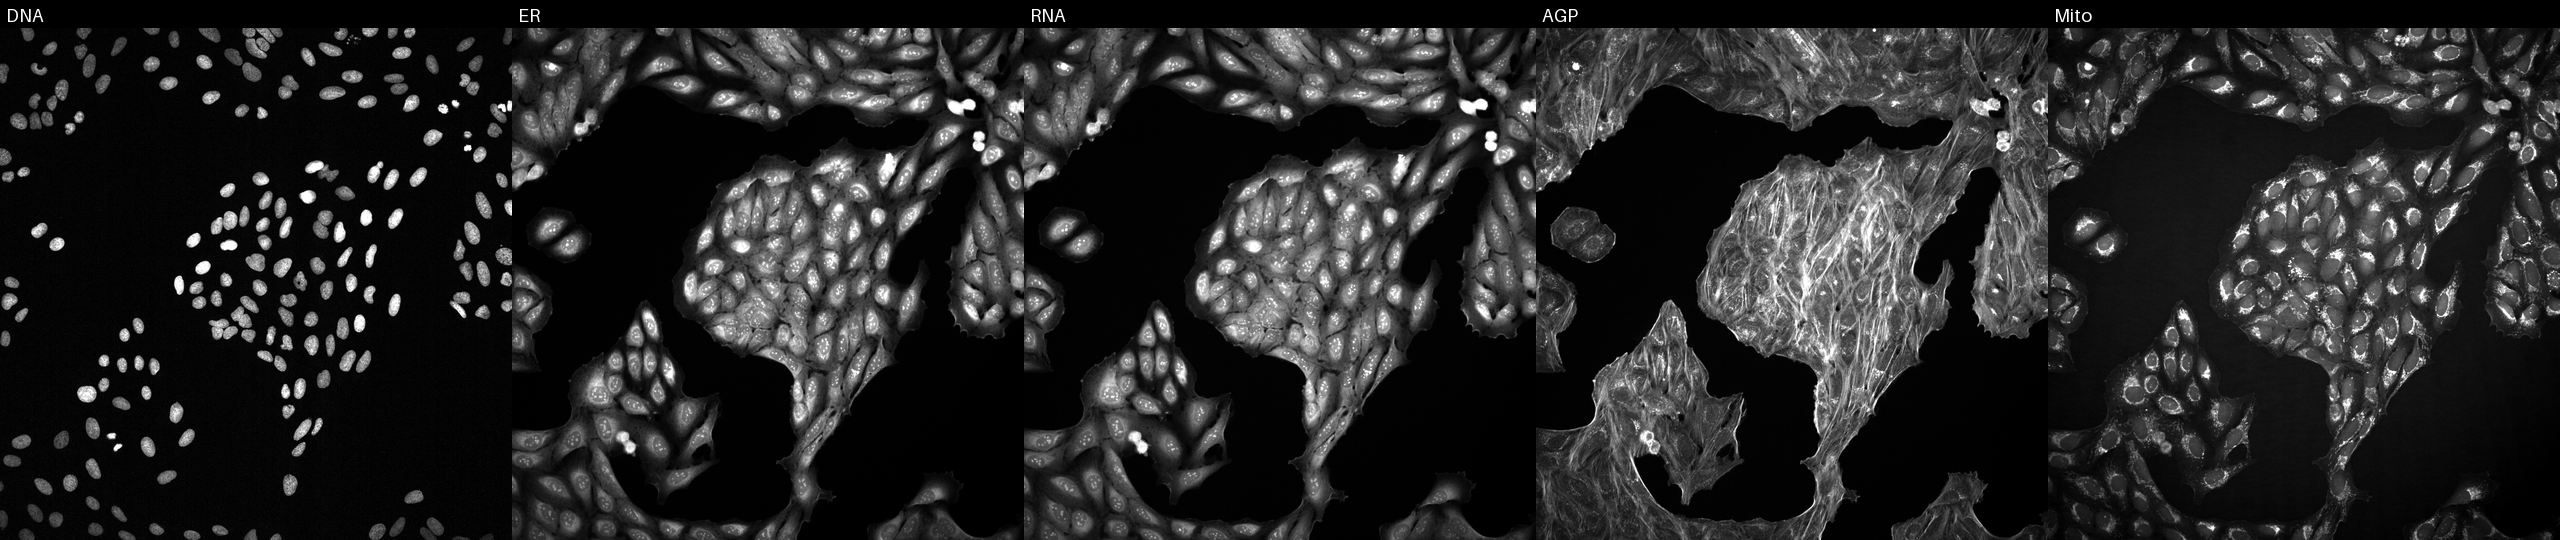
JUMP Cell Painting — COMPOUND plate. U2OS cells exposed to a small-molecule compound (InChIKey TZVGORHPWFZOAS-UHFFFAOYSA-N). Panels show, left to right, DNA, ER, RNA, AGP, and Mito. Source 2, plate 1053601756, well O15.